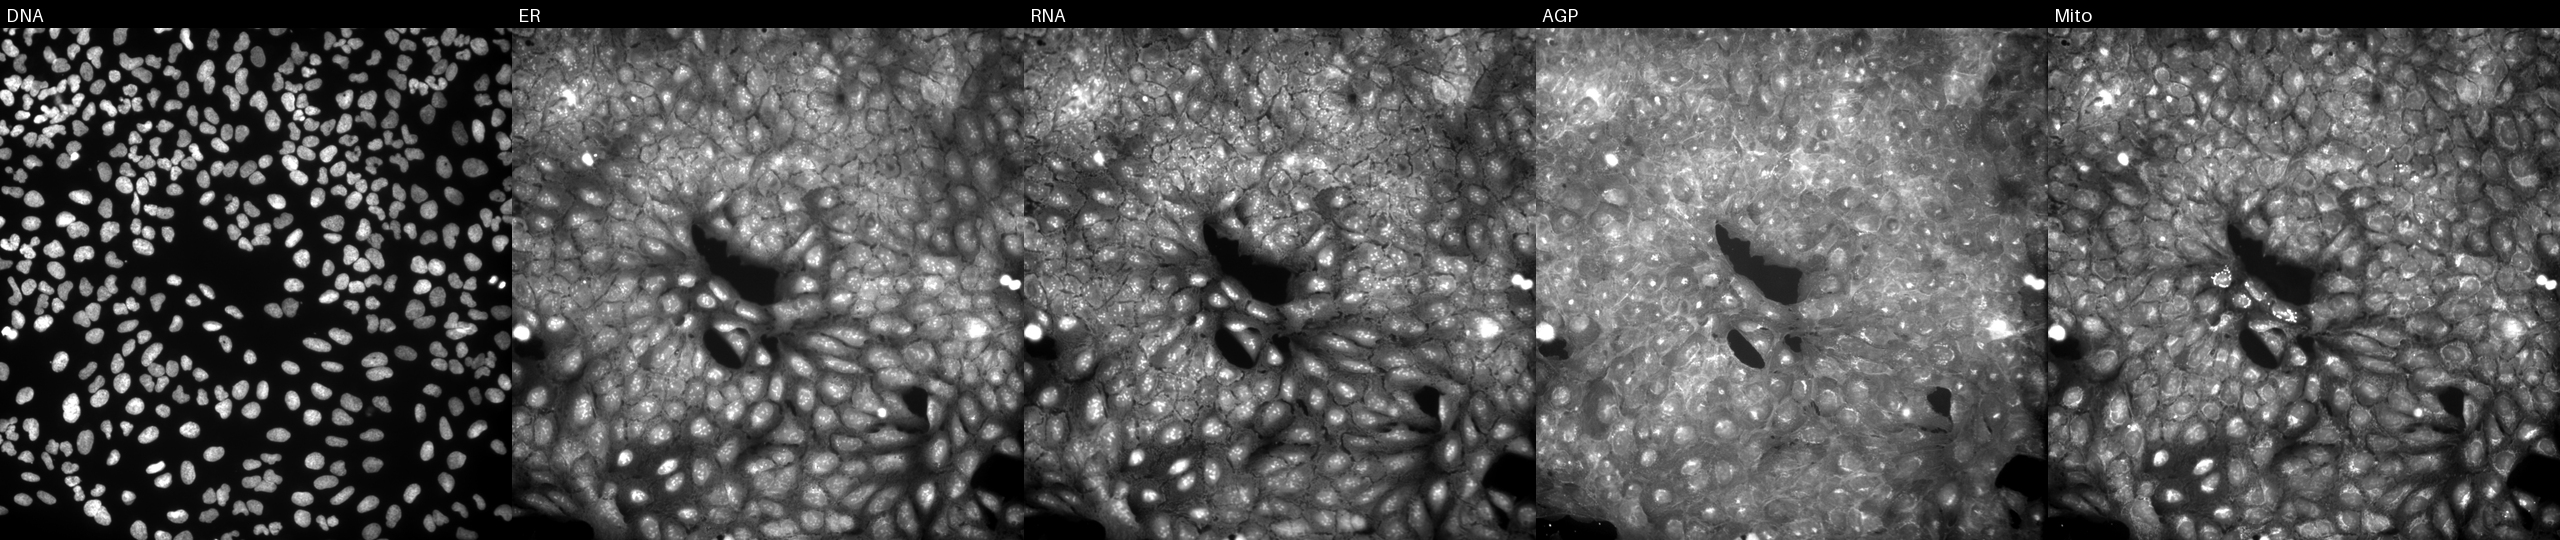
Five-channel Cell Painting image of U2OS cells exposed to a small-molecule compound (InChIKey WCAHLHHNESWBHR-UHFFFAOYSA-N) [SMILES: Cc1ccc2c(c1)C(c1ccccc1)N(C(=O)C(C)C)CC(=O)N2]. The five panels, left to right, show DNA, ER, RNA, AGP, and Mito. Source 9, plate GR00003382, well M34.